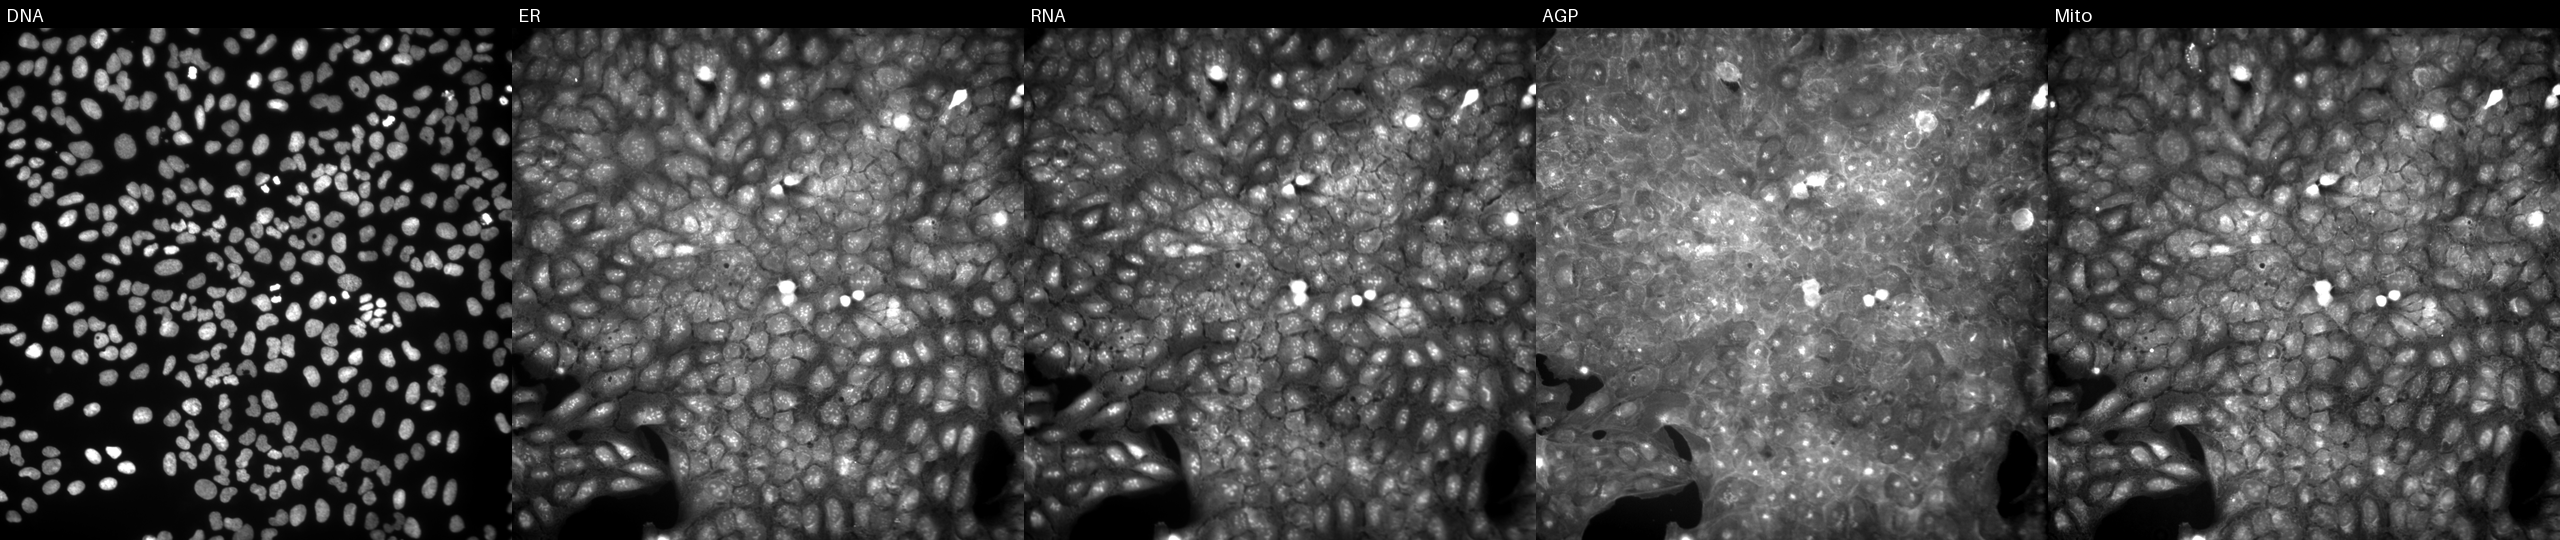
Panels show, left to right, DNA (nuclei); ER (endoplasmic reticulum); RNA (nucleoli and cytoplasmic RNA); AGP (actin cytoskeleton, Golgi, and plasma membrane); Mito (mitochondria). U2OS osteosarcoma cells perturbed with a small-molecule compound (InChIKey FAQYYKMYIKNIFN-UHFFFAOYSA-N). Cell Painting assay, JUMP-CP dataset.